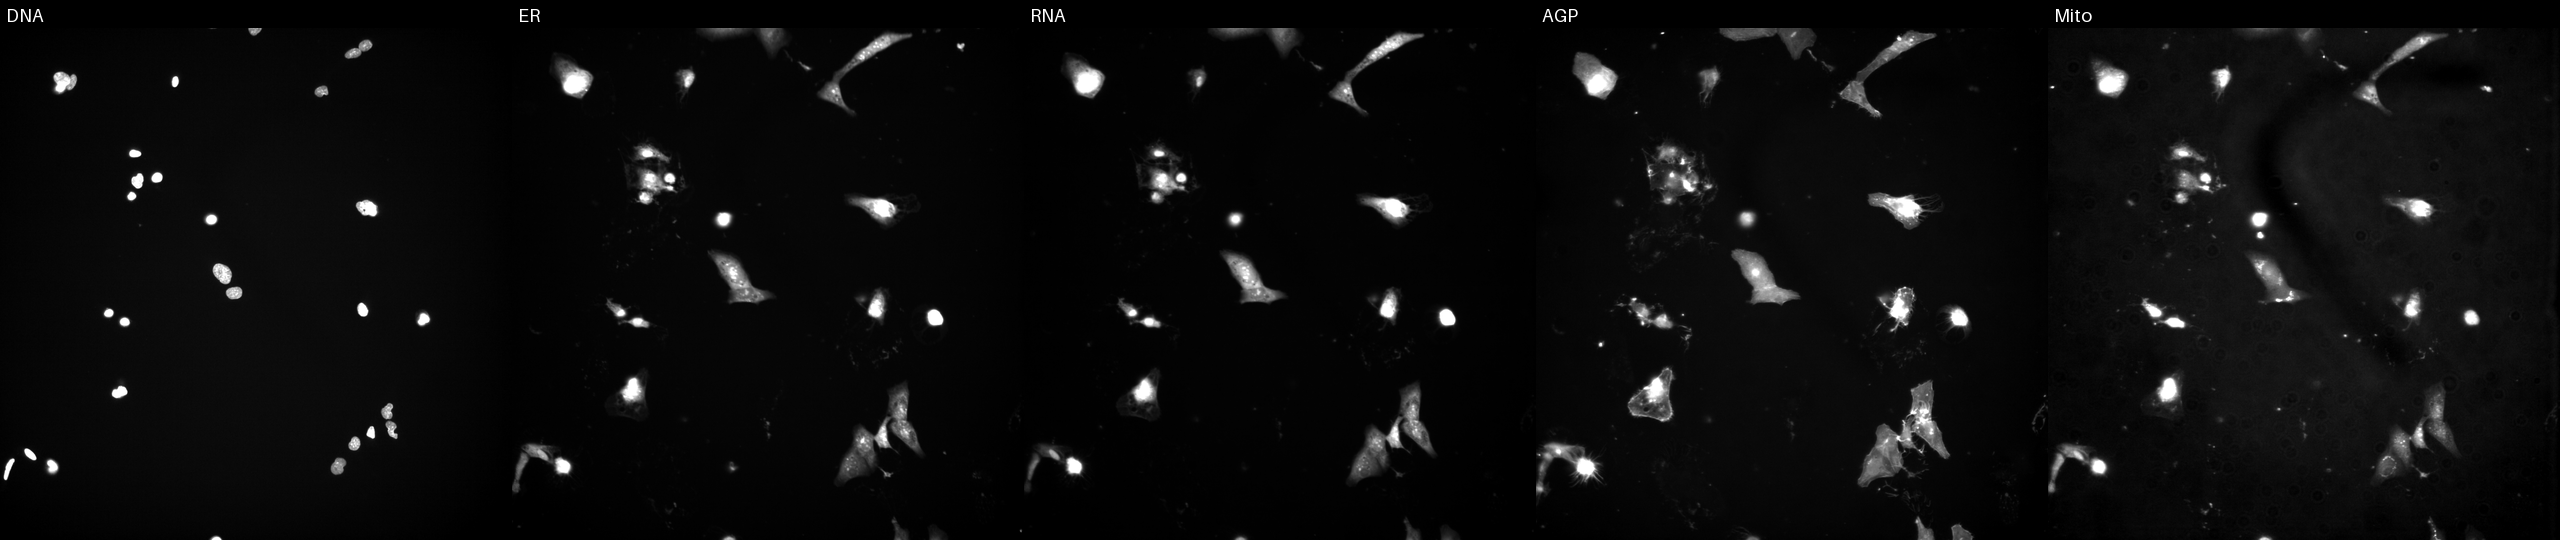
Five-channel Cell Painting image of U2OS cells exposed to a small-molecule compound (JUMP id JCP2022_001890). Panels show, left to right, DNA (nuclei); ER (endoplasmic reticulum); RNA (nucleoli and cytoplasmic RNA); AGP (actin cytoskeleton, Golgi, and plasma membrane); Mito (mitochondria). Source 3, plate JCPQC053, well O05.